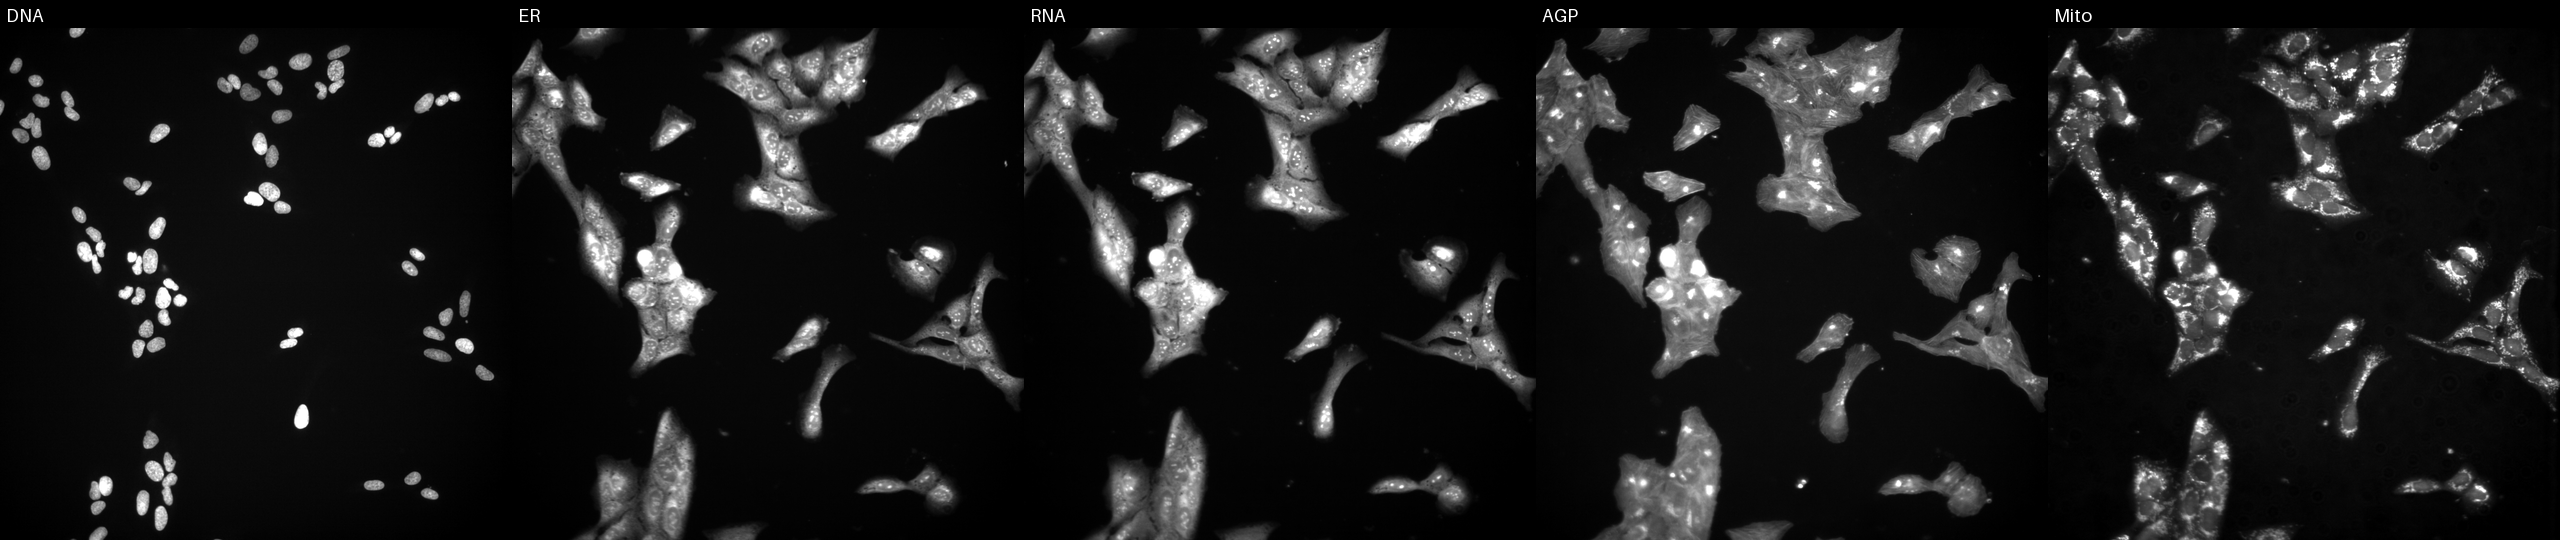
U2OS cells, Cell Painting assay, exposed to a small-molecule compound [SMILES: C=C(NC(=O)C(=C)NC(=O)c1csc(C2=NC3c4csc(n4)C4NC(=O)c5csc(n5)C(C(C)(O)C(C)O)NC(=O)C5CSC(=N5)C(=CC)NC(=O)C(C(C)O)NC(=O)c5csc(n5)C3(CC2)NC(=O)C(C)NC(=O)C(=C)NC(=O)C(C)NC(=O)C(C(C)CC)Nc2ccc3c(c2O)NC(=CC3C(C)O)C(=O)OC4C)n1)C(N)=O]. From left to right: Hoechst 33342, concanavalin A, SYTO 14, phalloidin and WGA, MitoTracker. Each panel is percentile-stretched 16-bit fluorescence.